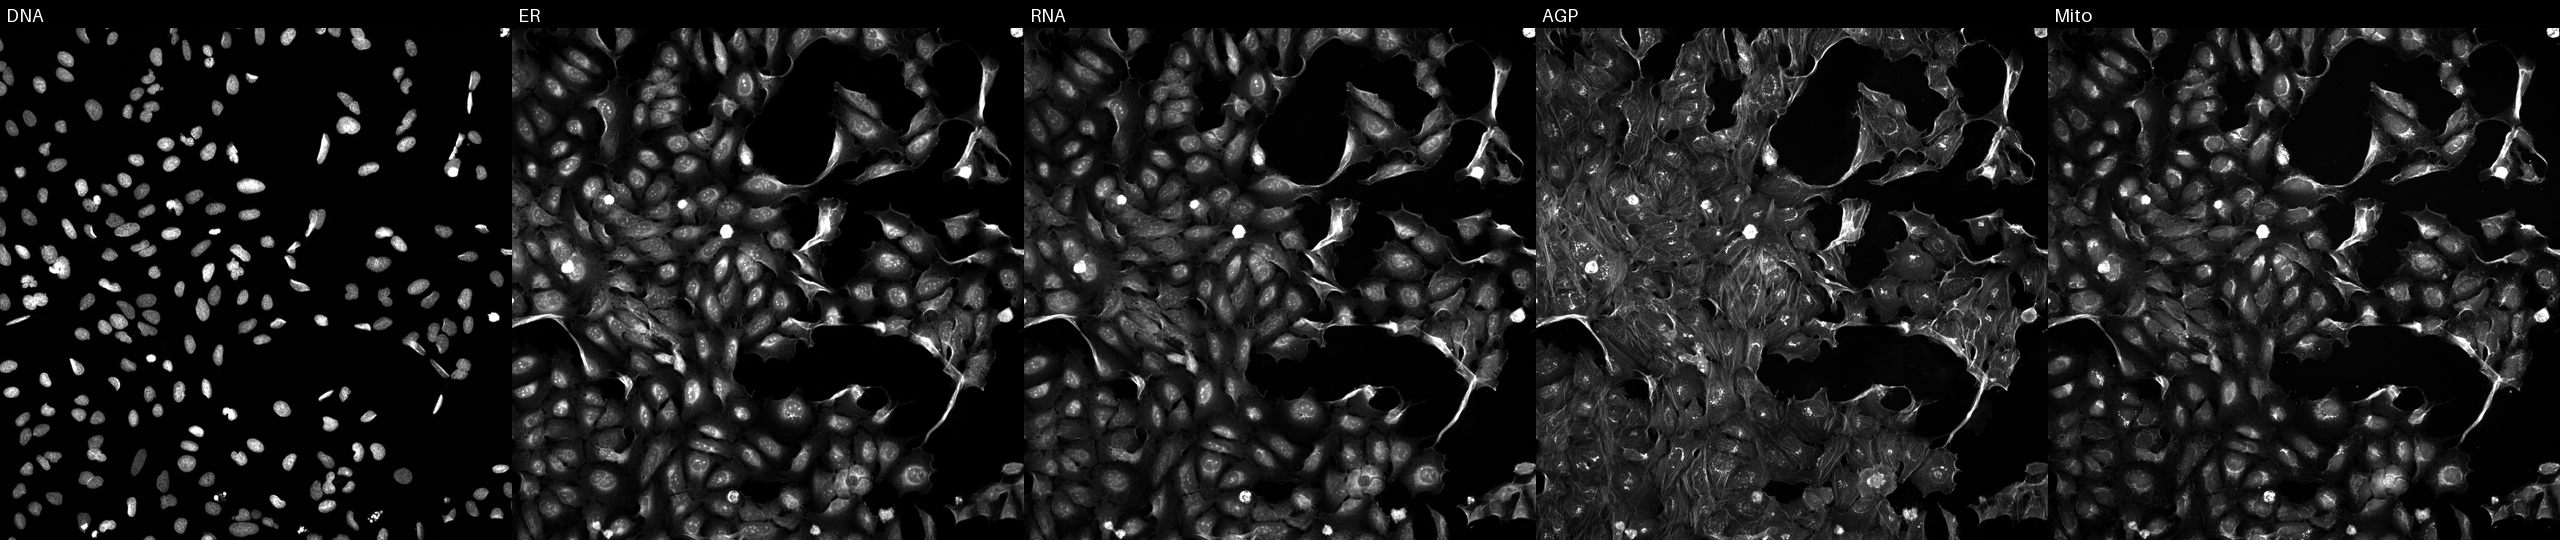
This image strip shows the five Cell Painting channels for a single field of U2OS cells treated with TC-S-7004 (positive-control compound). Channels (left→right): DNA (nuclei); ER (endoplasmic reticulum); RNA (nucleoli and cytoplasmic RNA); AGP (actin cytoskeleton, Golgi, and plasma membrane); Mito (mitochondria).